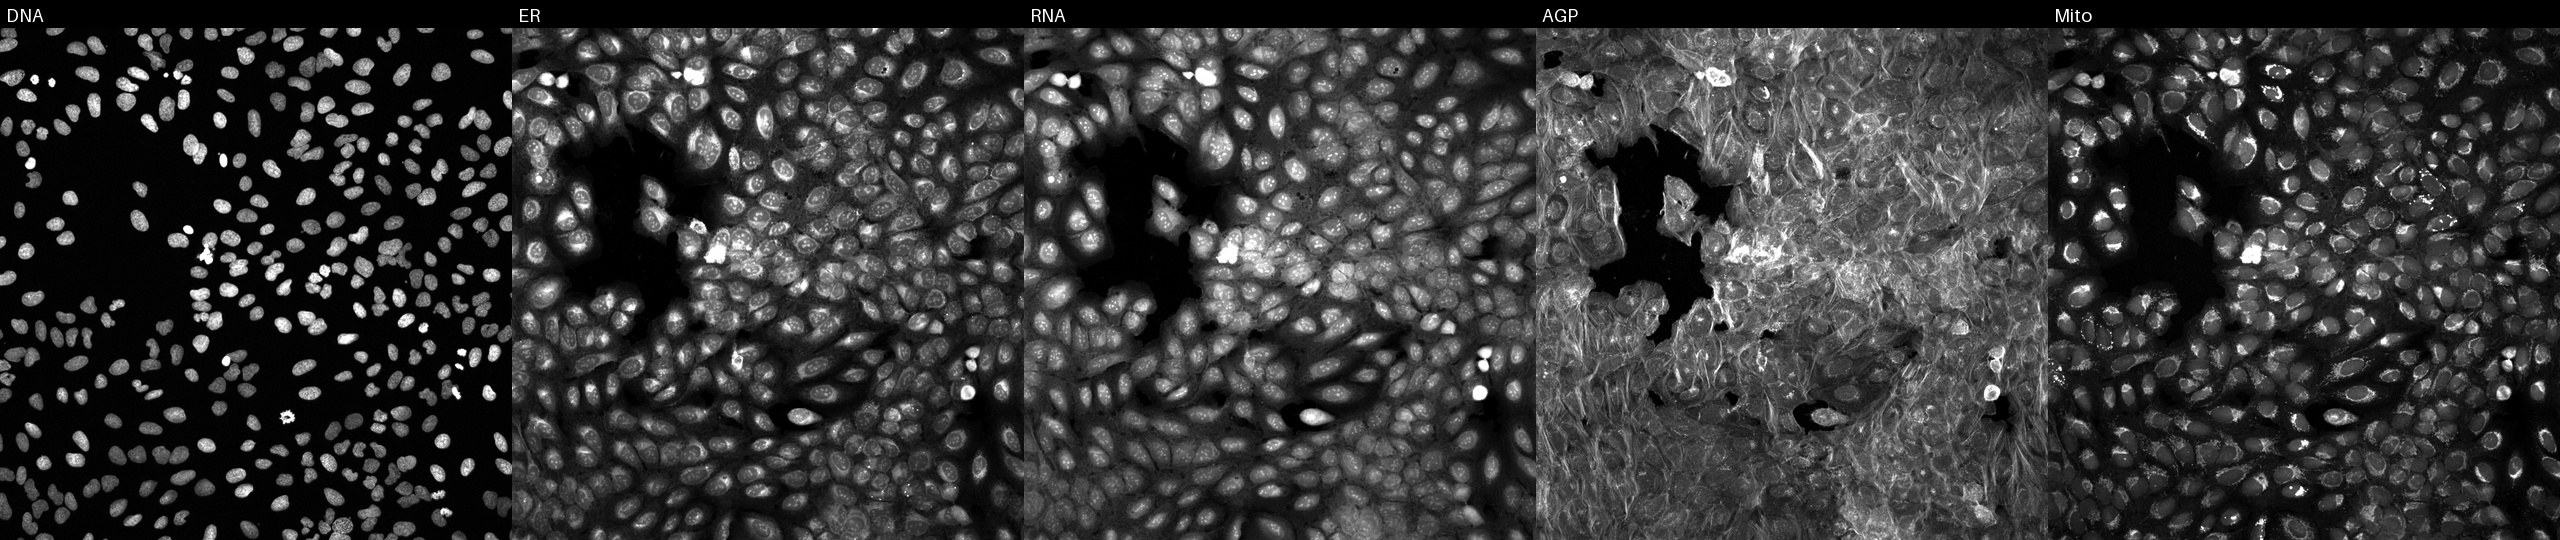
The five panels, left to right, show DNA, ER, RNA, AGP, and Mito. U2OS osteosarcoma cells exposed to DMSO alone as a negative control. Cell Painting assay, JUMP-CP dataset.